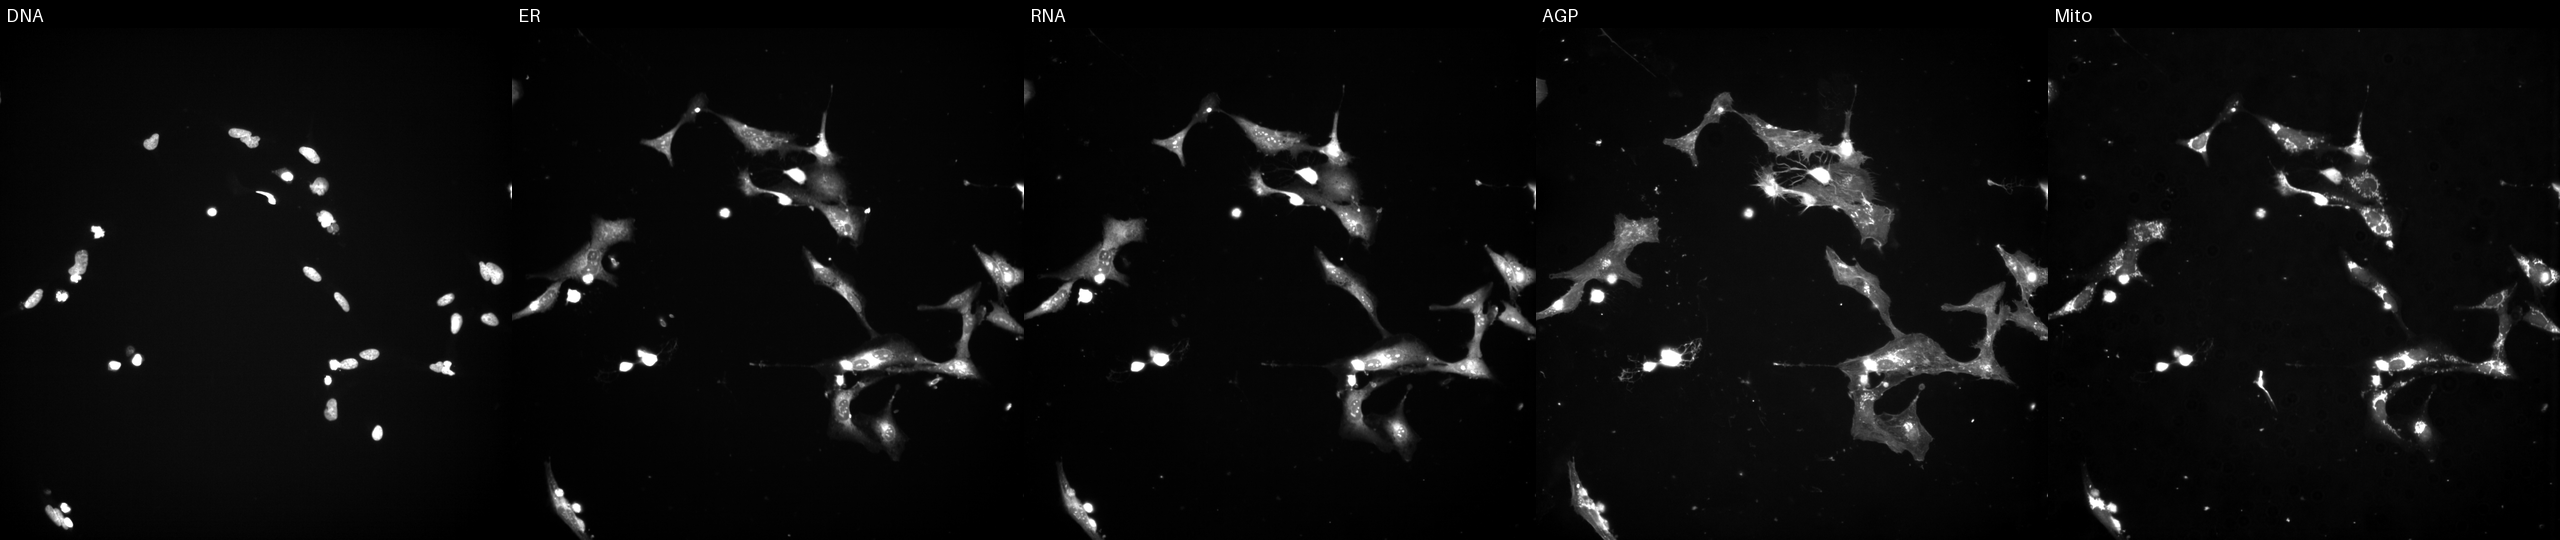
JUMP Cell Painting — TARGET2 plate. U2OS cells perturbed with a small-molecule compound (InChIKey PBCZSGKMGDDXIJ-UHFFFAOYSA-N) (JUMP id JCP2022_067441). From left to right: DNA (nuclei); ER (endoplasmic reticulum); RNA (nucleoli and cytoplasmic RNA); AGP (actin cytoskeleton, Golgi, and plasma membrane); Mito (mitochondria).